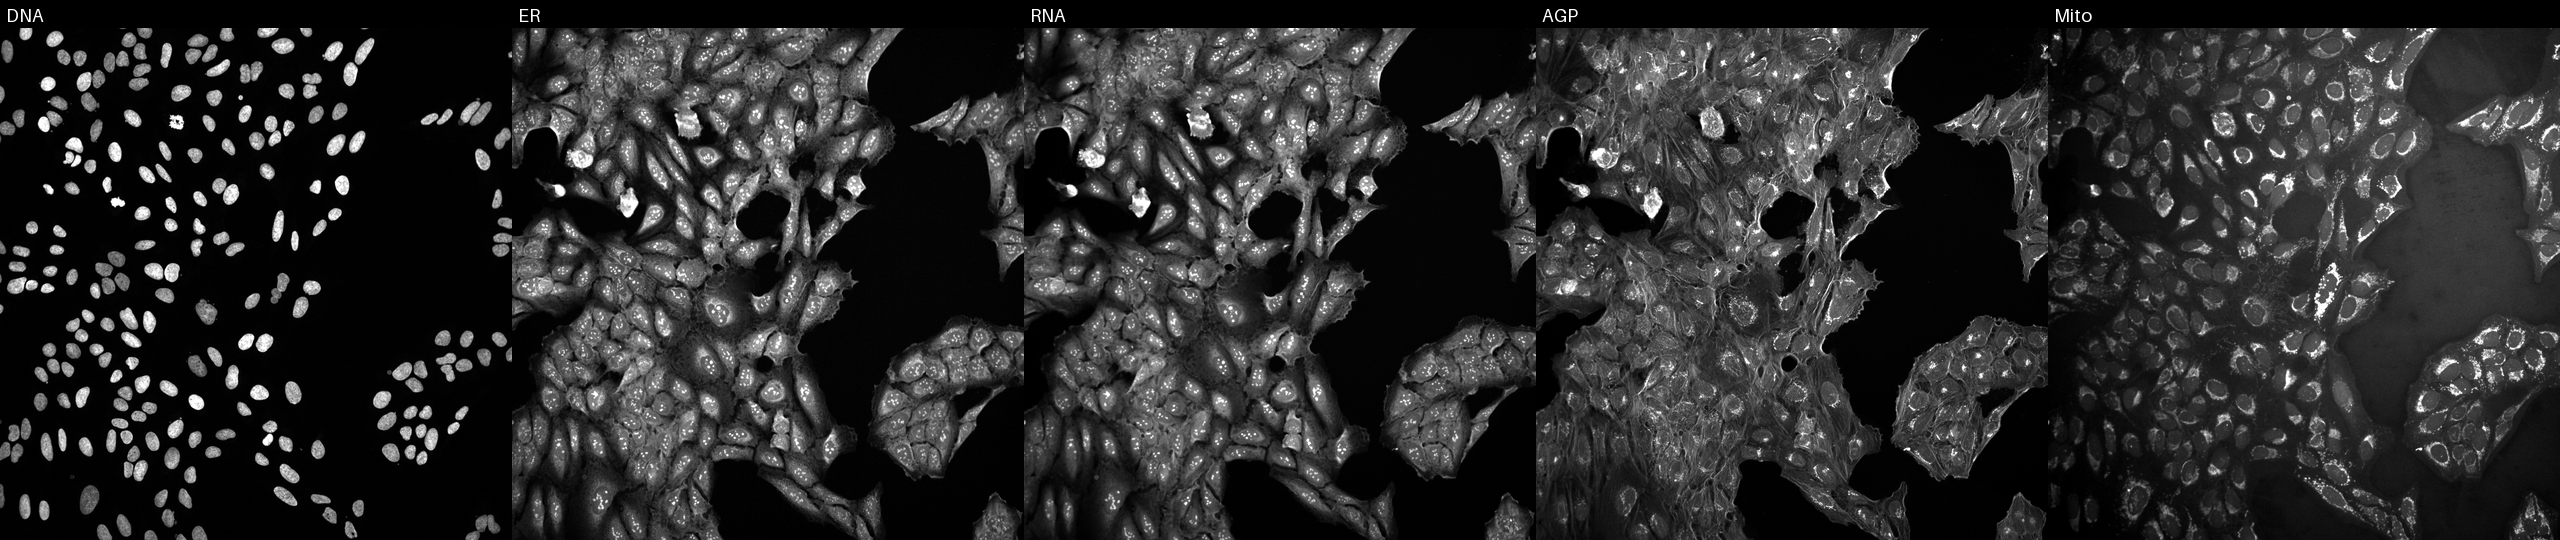
JUMP Cell Painting — COMPOUND plate. U2OS cells exposed to a small-molecule compound (InChIKey OVPNAMUPJVIBIW-UHFFFAOYSA-N) (JUMP id JCP2022_066411). Channels (left→right): Hoechst 33342, concanavalin A, SYTO 14, phalloidin and WGA, MitoTracker. Source 10, plate Dest210531-152149, well P19.